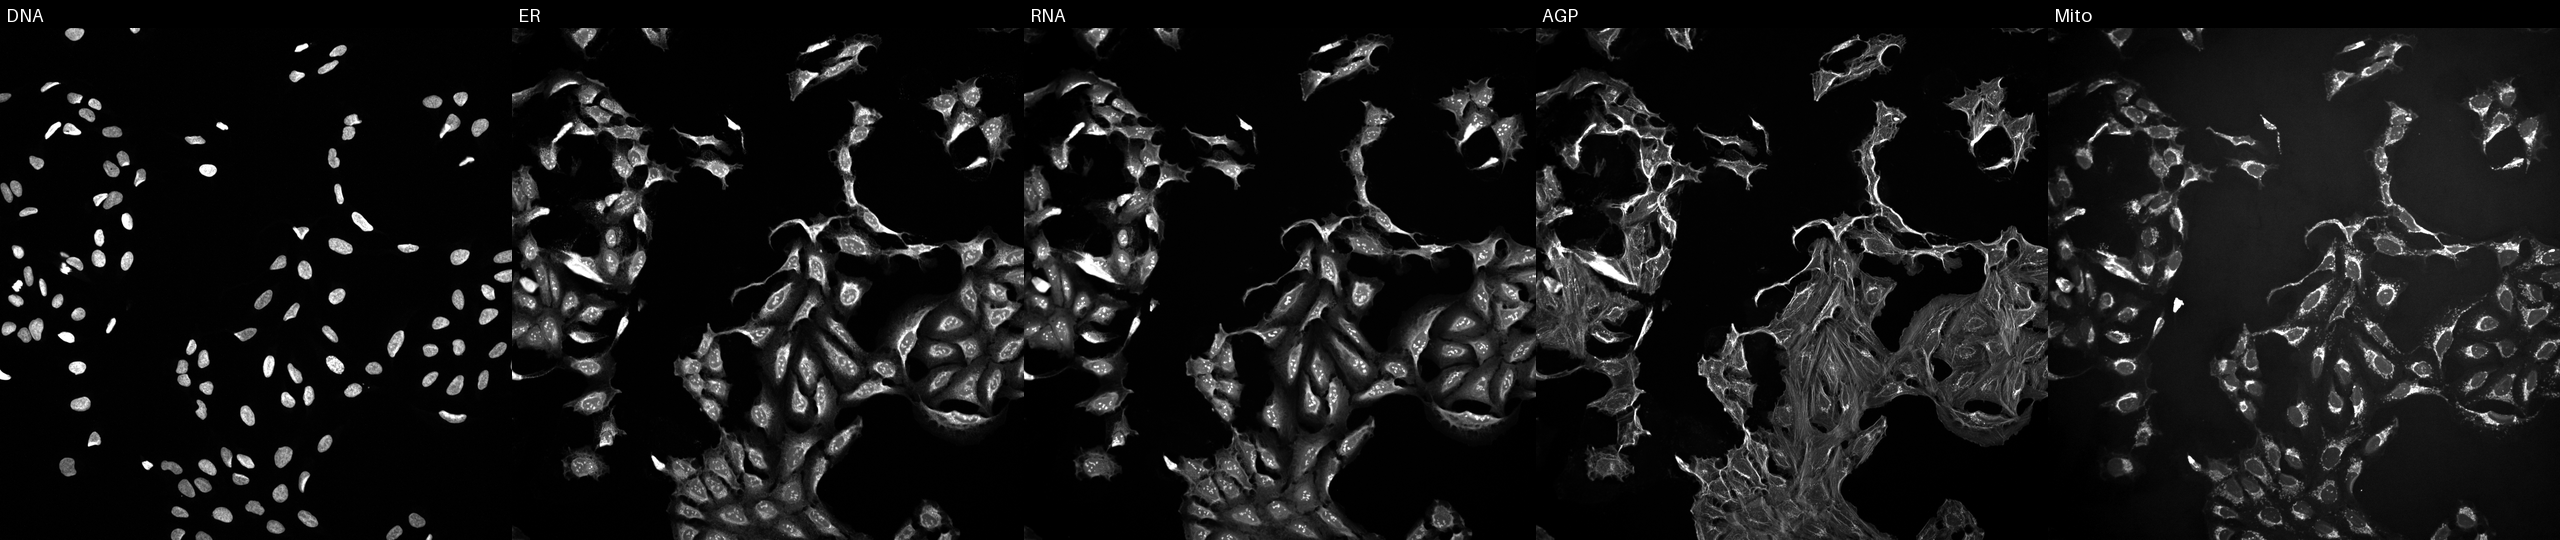
High-content fluorescence microscopy (Cell Painting). Cell line: U2OS. Perturbation: exposed to DMSO alone as a negative control (JUMP id JCP2022_033924). The five panels, left to right, show Hoechst 33342, concanavalin A, SYTO 14, phalloidin and WGA, MitoTracker.